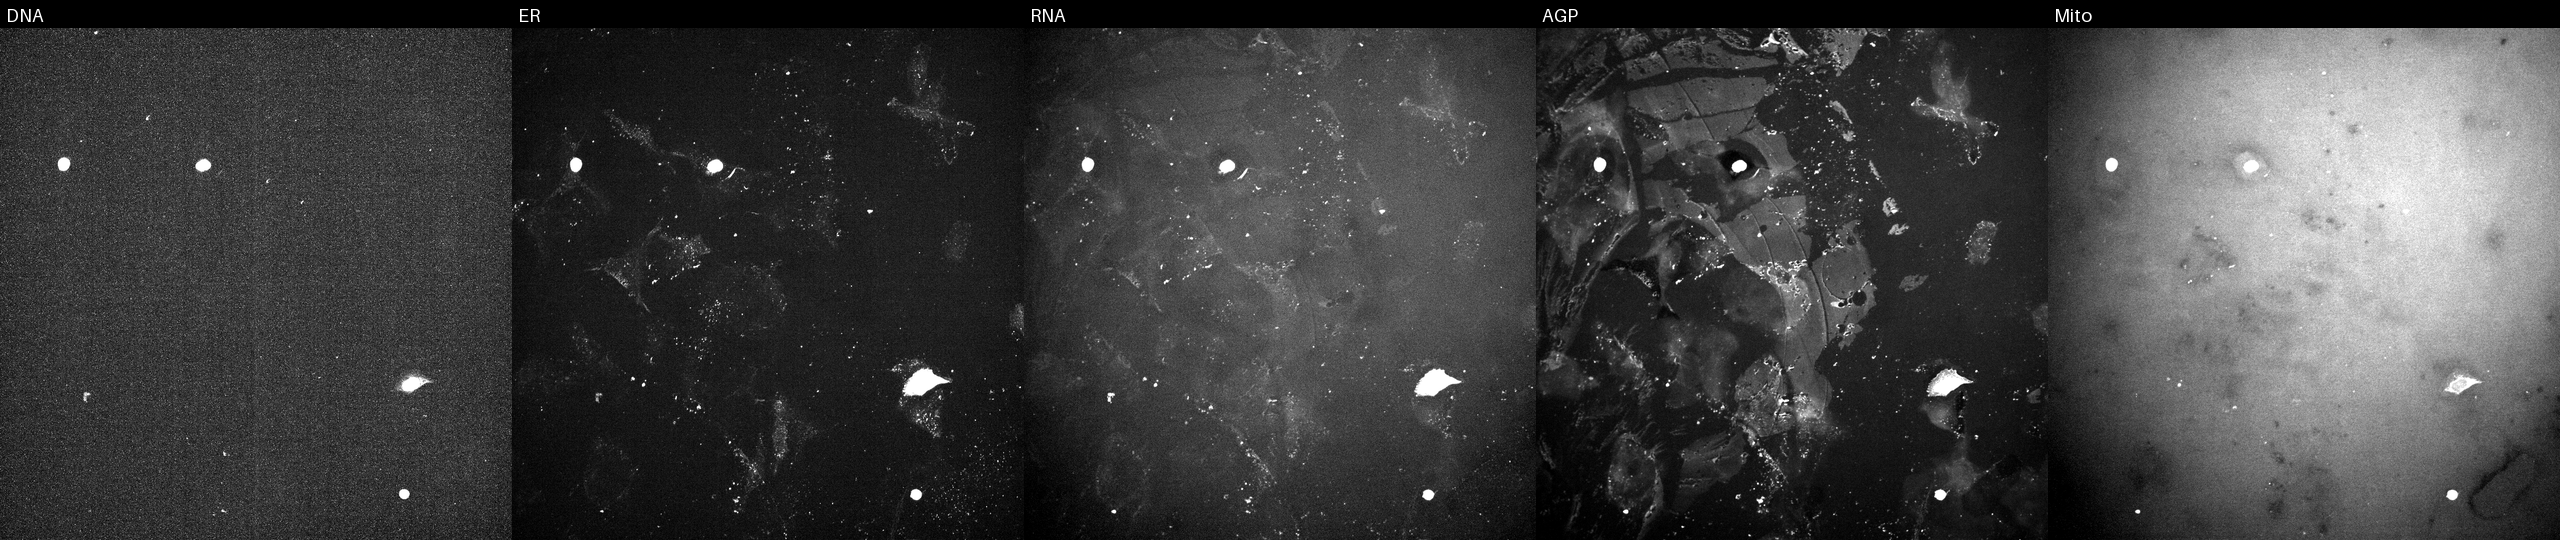
High-content fluorescence microscopy (Cell Painting). Cell line: U2OS. Perturbation: perturbed with a small-molecule compound (JUMP id JCP2022_084606). Channels (left→right): DNA, ER, RNA, AGP, and Mito. Source 10, plate Dest210803-153958, well L06.